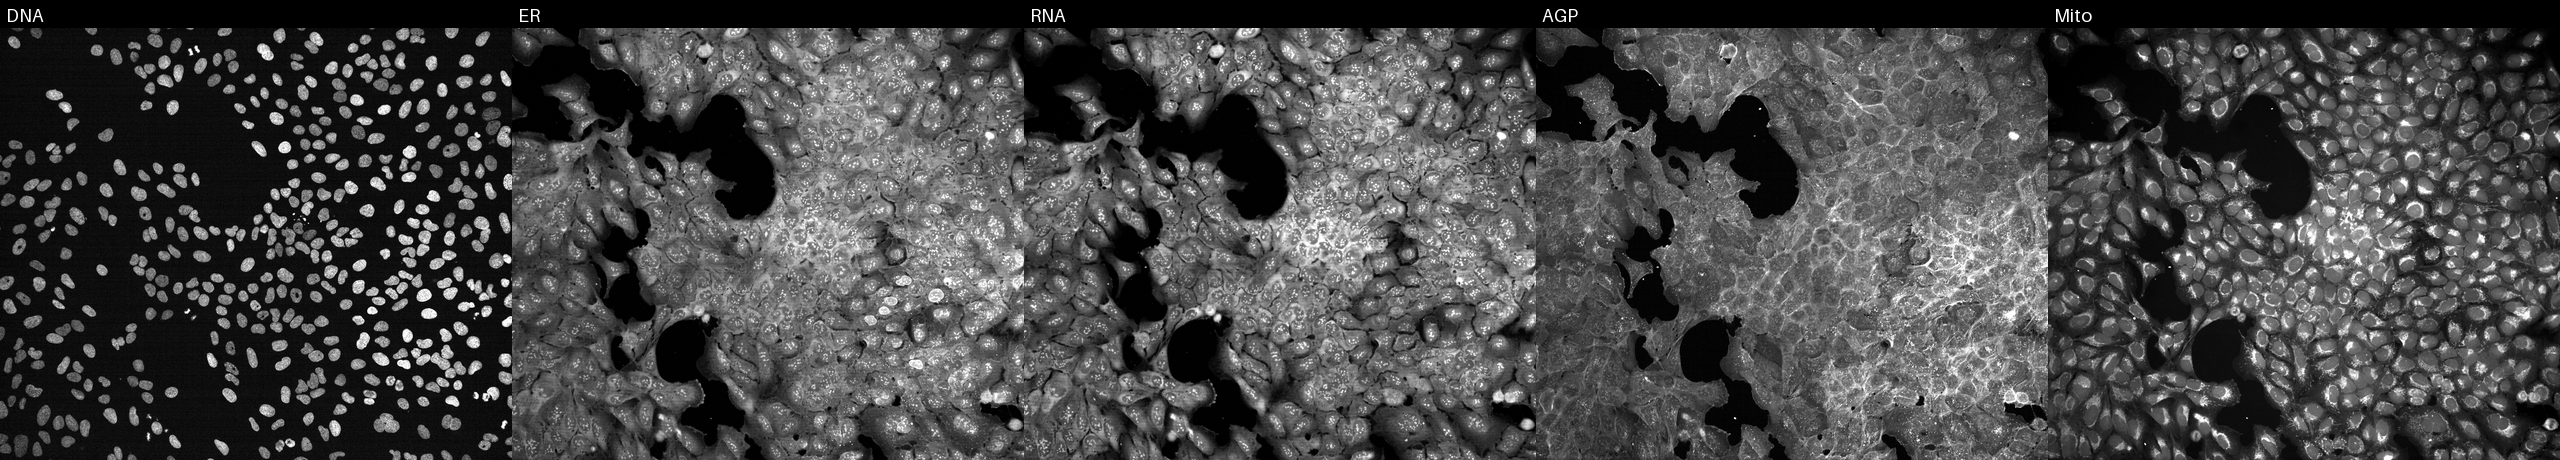
JUMP Cell Painting — TARGET2 plate. U2OS cells exposed to a small-molecule compound. The five panels, left to right, show Hoechst 33342, concanavalin A, SYTO 14, phalloidin and WGA, MitoTracker.